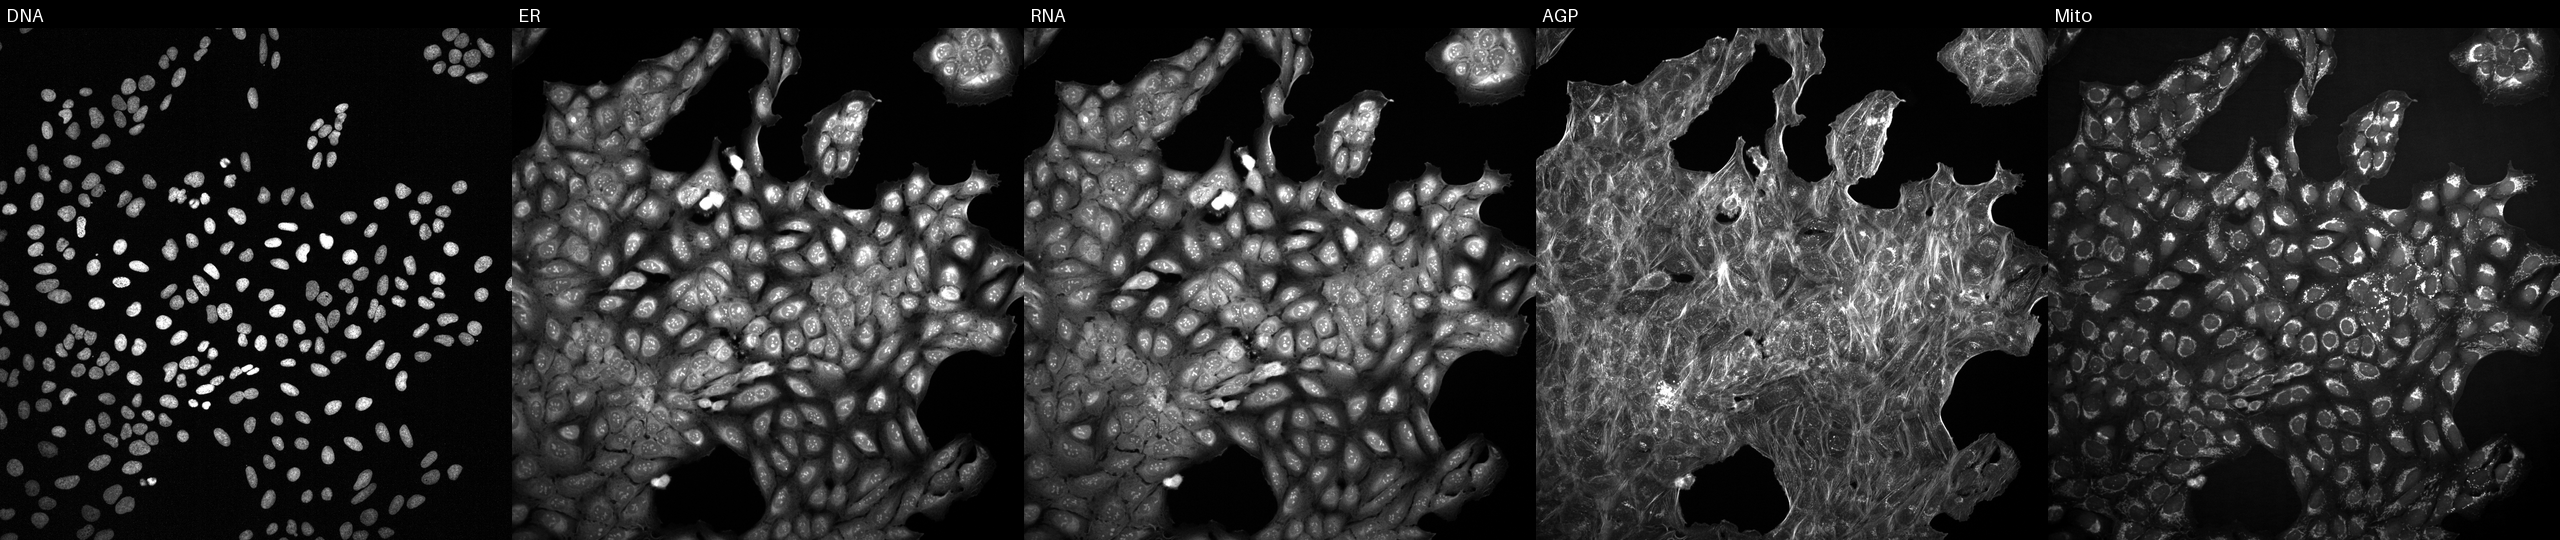
High-content fluorescence microscopy (Cell Painting). Cell line: U2OS. Perturbation: exposed to a small-molecule compound [SMILES: O=C(O)C1CCCN1] (JUMP id JCP2022_064903). Panels show, left to right, DNA (nuclei); ER (endoplasmic reticulum); RNA (nucleoli and cytoplasmic RNA); AGP (actin cytoskeleton, Golgi, and plasma membrane); Mito (mitochondria).